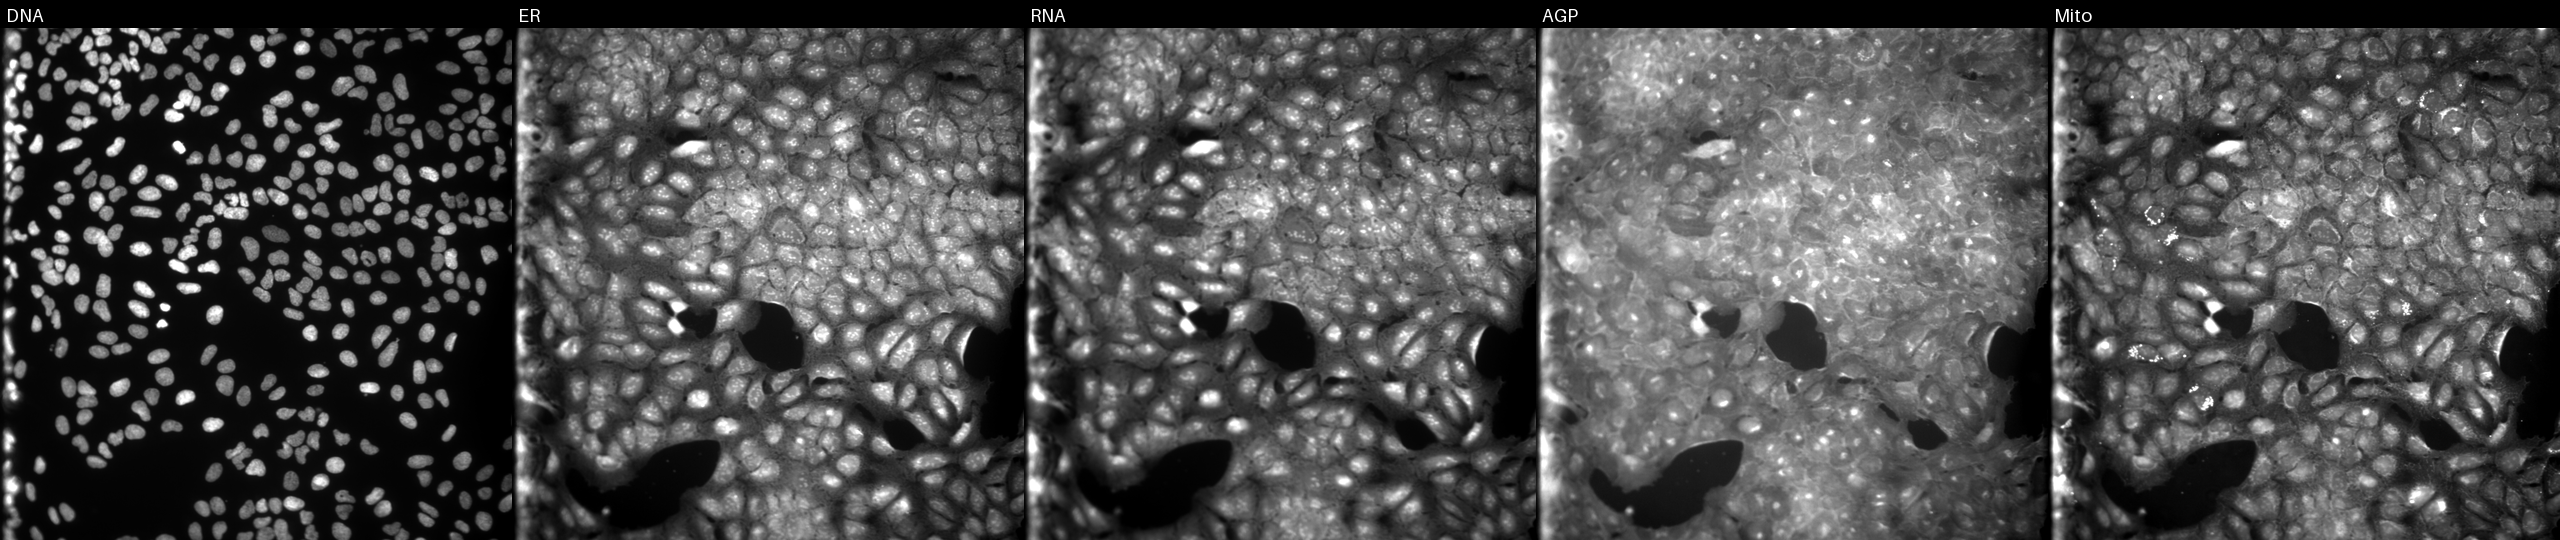
JUMP Cell Painting — COMPOUND plate. U2OS cells exposed to a small-molecule compound. From left to right: DNA, ER, RNA, AGP, and Mito. Source 9, plate GR00003382, well H16.